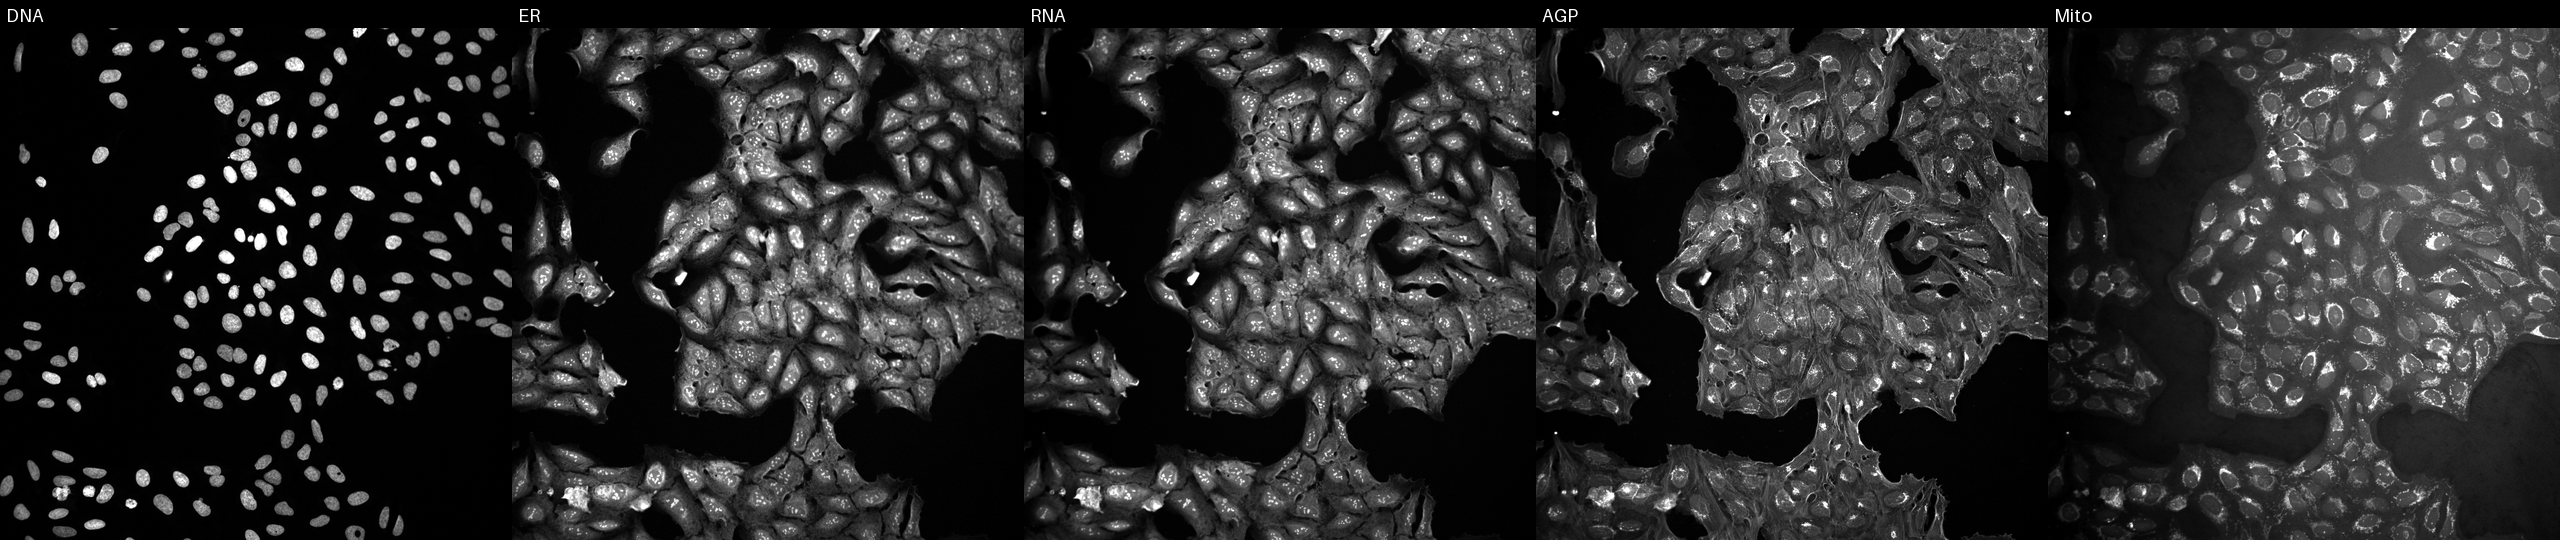
Five-channel Cell Painting image of U2OS cells treated with DMSO vehicle only (negative control) (JUMP id JCP2022_033924). From left to right: DNA (nuclei); ER (endoplasmic reticulum); RNA (nucleoli and cytoplasmic RNA); AGP (actin cytoskeleton, Golgi, and plasma membrane); Mito (mitochondria).